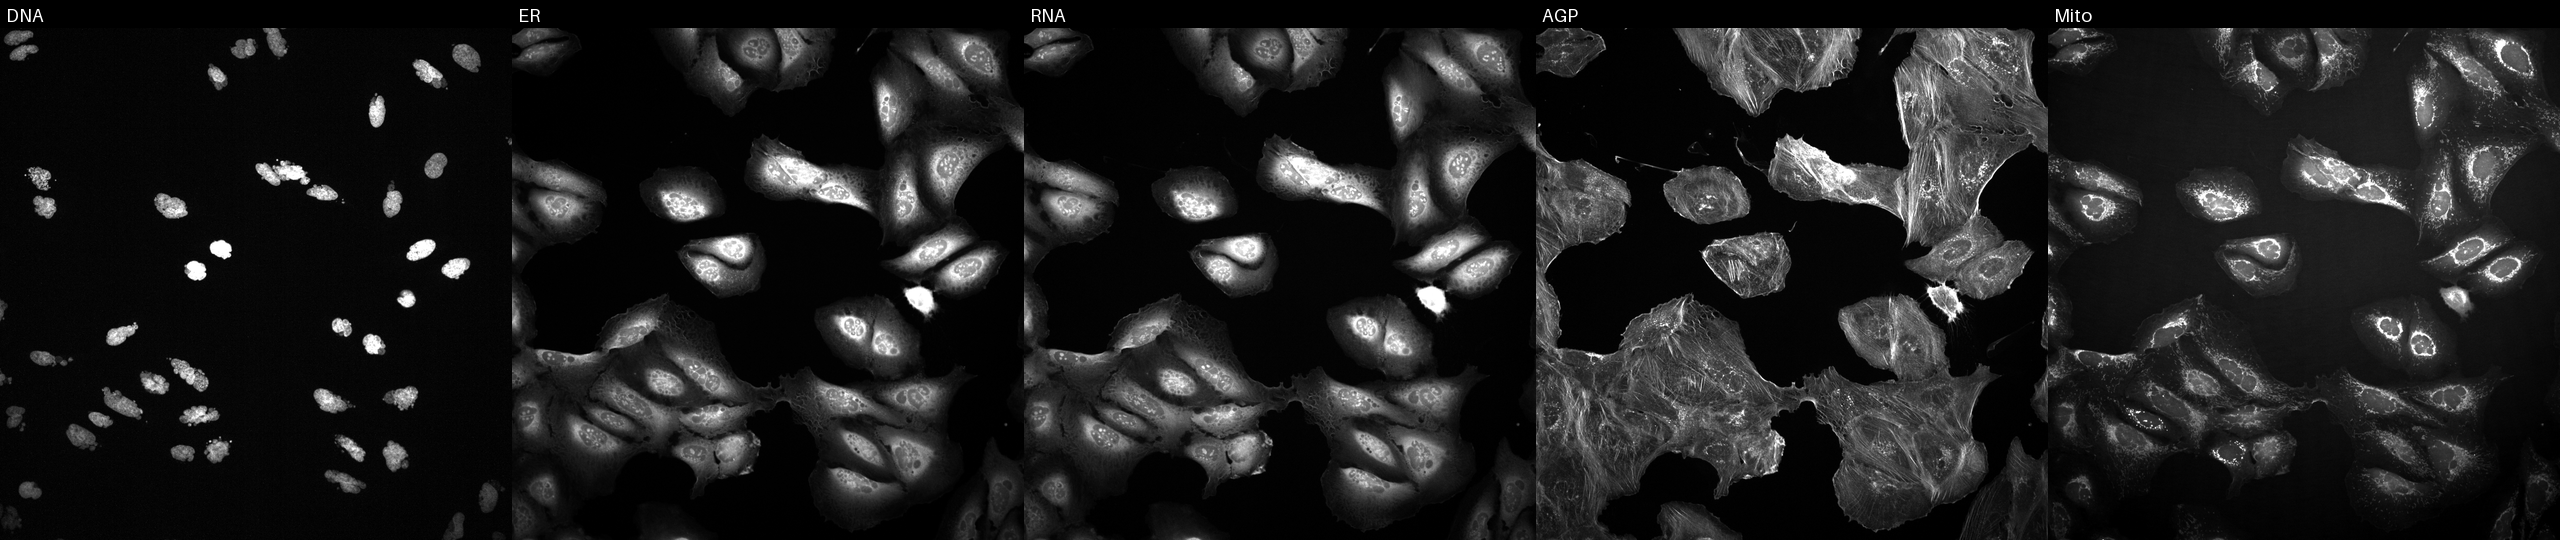
U2OS cells, Cell Painting assay, exposed to the positive-control compound AMG900 (JUMP id JCP2022_037716). Panels show, left to right, Hoechst 33342, concanavalin A, SYTO 14, phalloidin and WGA, MitoTracker. Each panel is percentile-stretched 16-bit fluorescence.